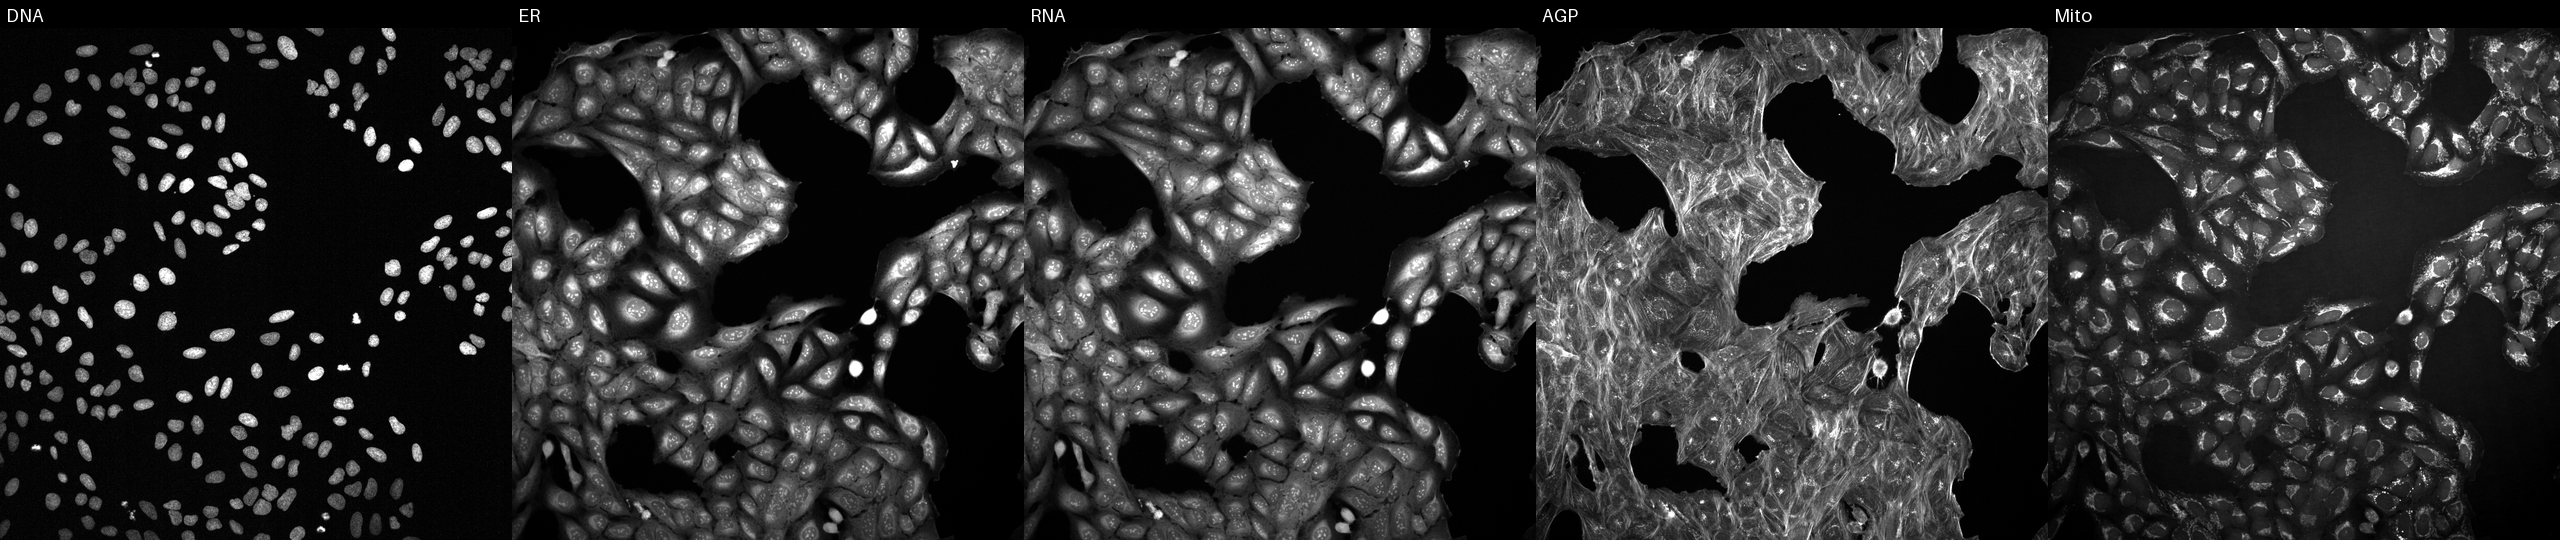
JUMP Cell Painting — TARGET2 plate. U2OS cells treated with DMSO vehicle only (negative control). Panels show, left to right, DNA, ER, RNA, AGP, and Mito.